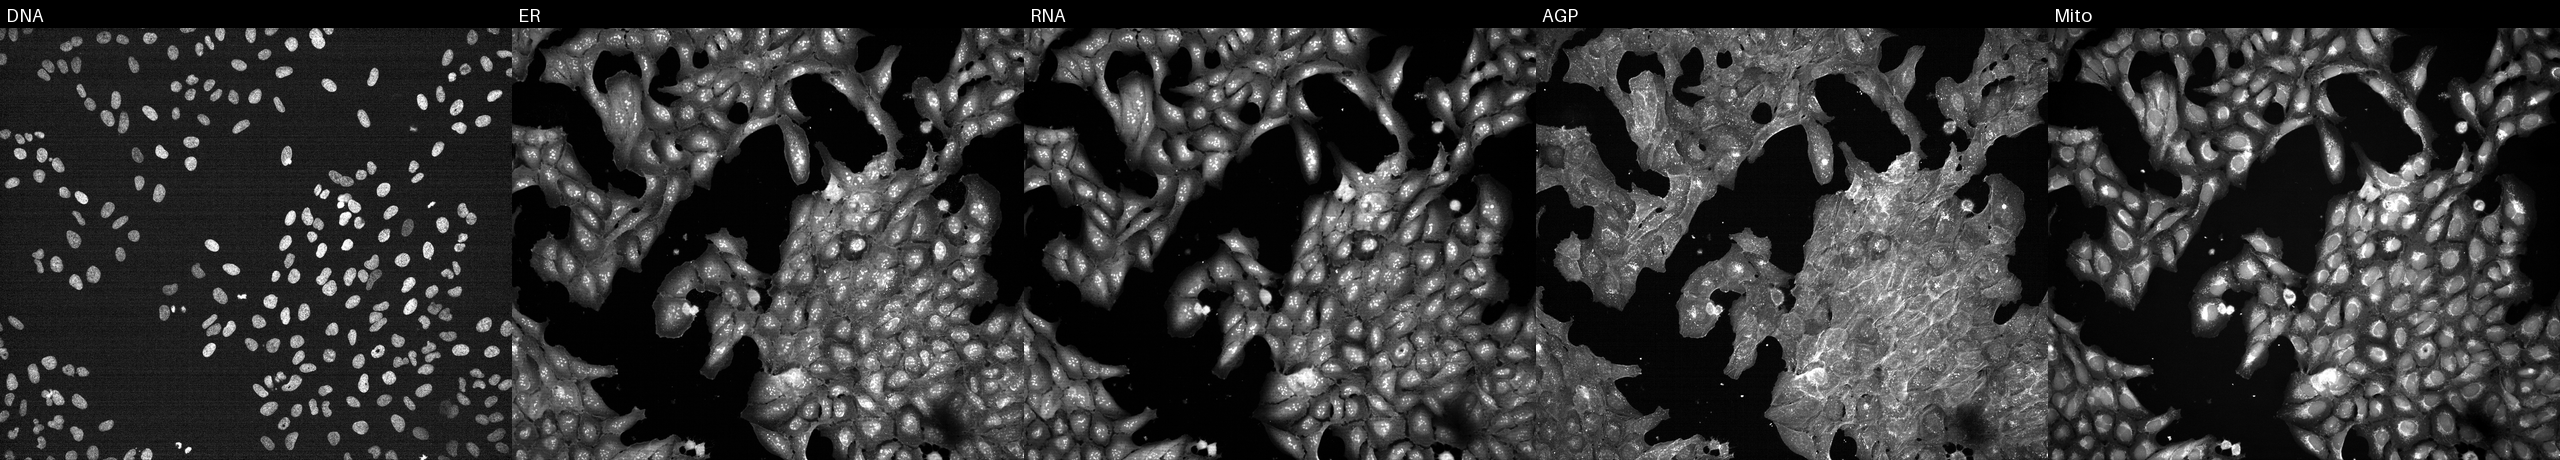
This image strip shows the five Cell Painting channels for a single field of U2OS cells perturbed with a small-molecule compound (InChIKey KRKNYBCHXYNGOX-UHFFFAOYSA-N) [SMILES: O=C(O)CC(O)(CC(=O)O)C(=O)O]. The five panels, left to right, show DNA, ER, RNA, AGP, and Mito.